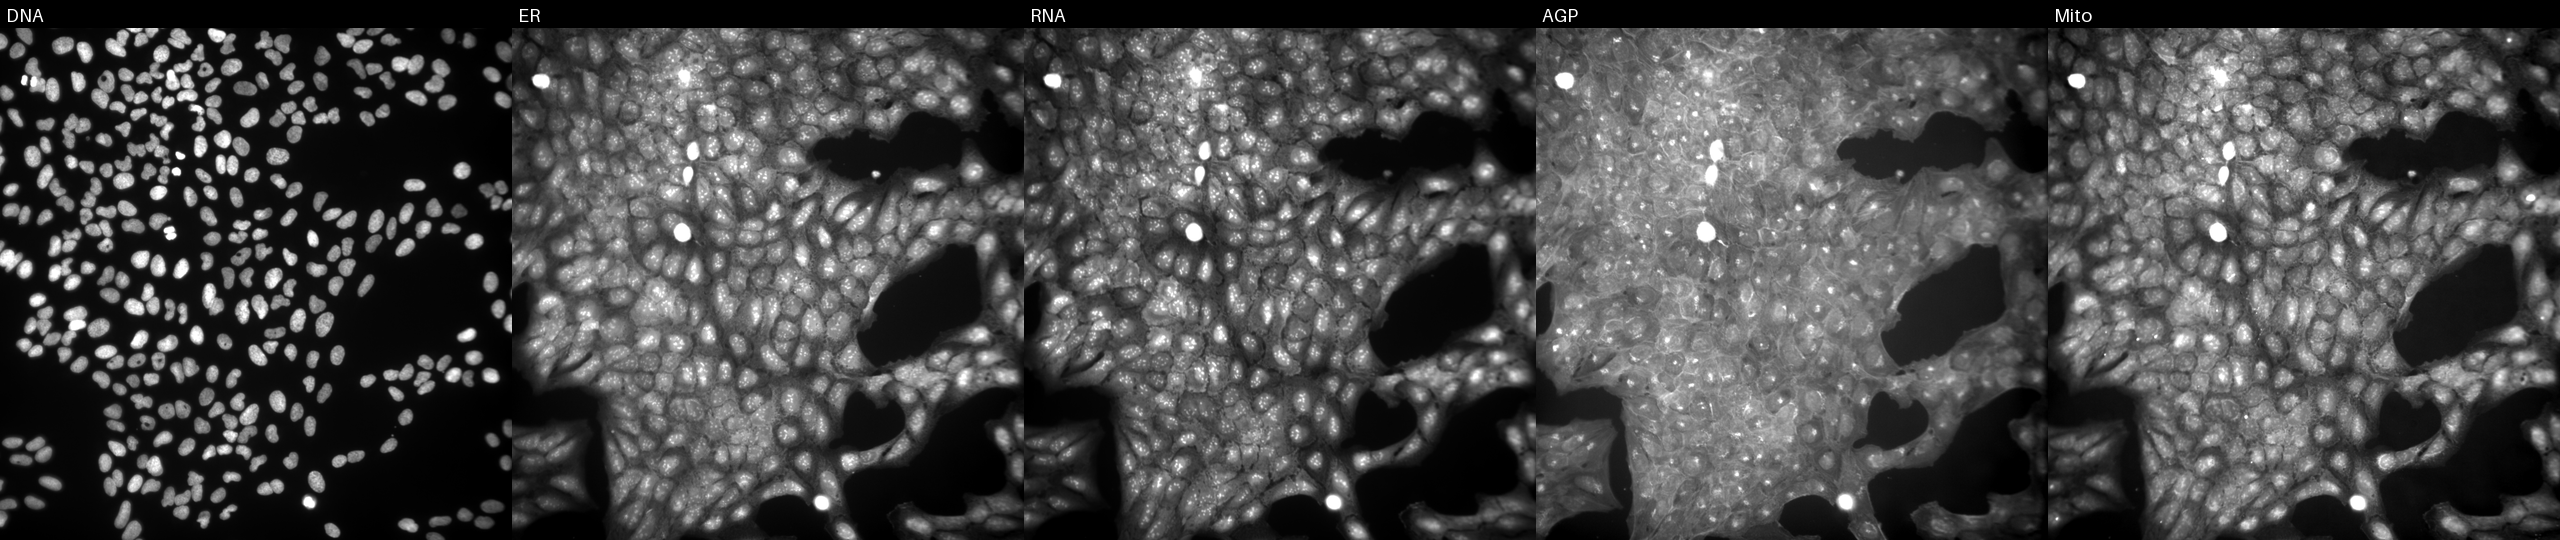
This image strip shows the five Cell Painting channels for a single field of U2OS cells exposed to a small-molecule compound [SMILES: CCOC(=O)COc1ccc2oc(C)c(C(=O)OC)c2c1]. The five panels, left to right, show DNA, ER, RNA, AGP, and Mito.